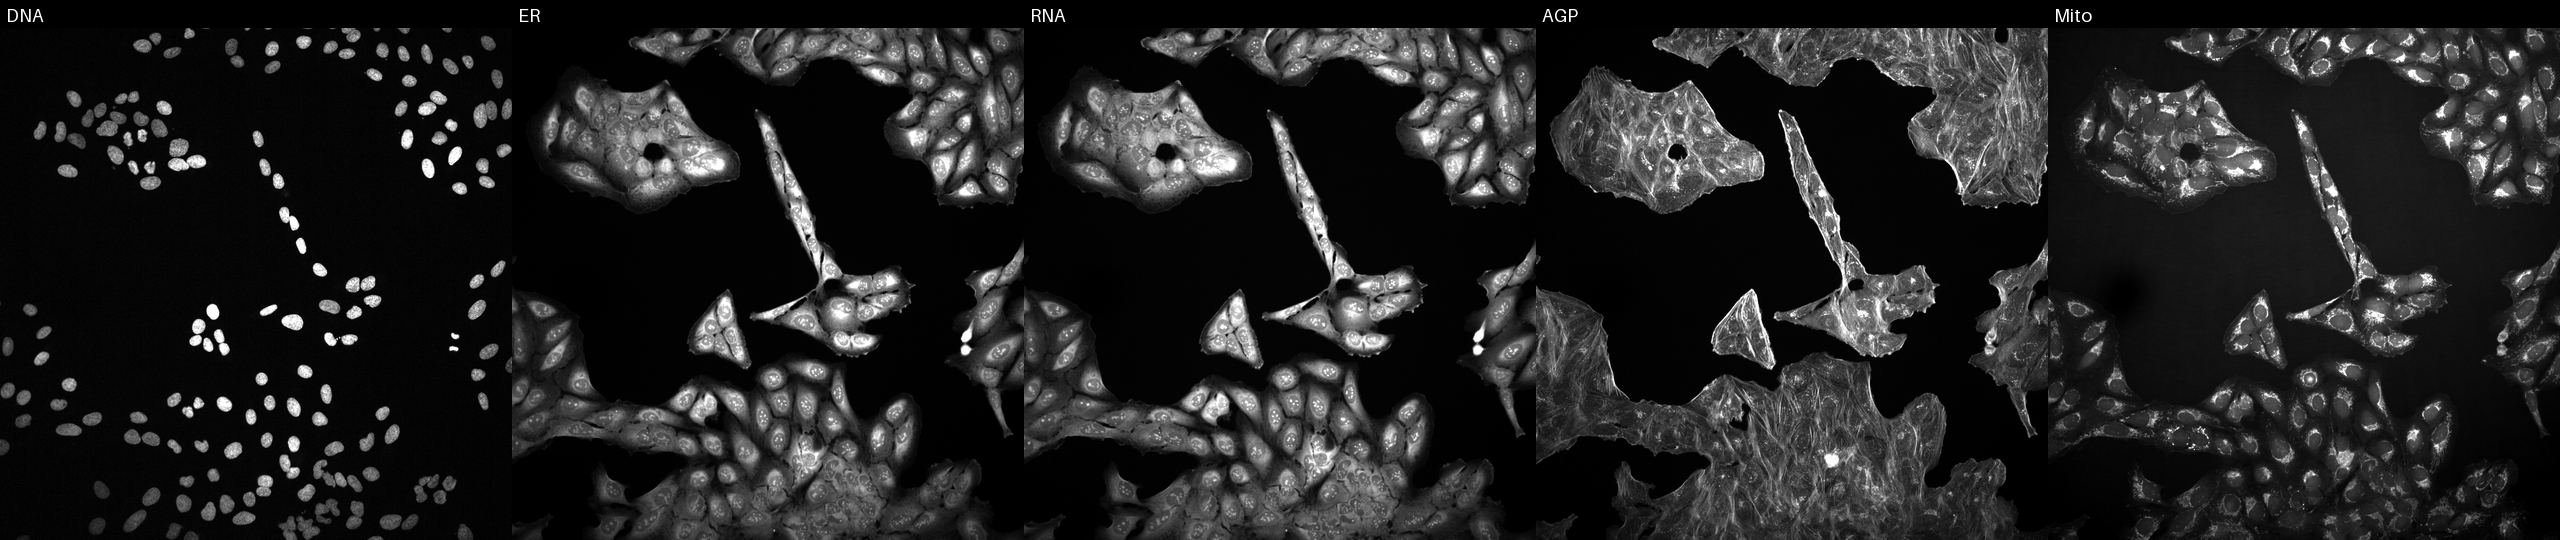
Five-channel Cell Painting image of U2OS cells exposed to DMSO alone as a negative control. Panels show, left to right, DNA (nuclei); ER (endoplasmic reticulum); RNA (nucleoli and cytoplasmic RNA); AGP (actin cytoskeleton, Golgi, and plasma membrane); Mito (mitochondria). Source 2, plate 1053597936, well D03.